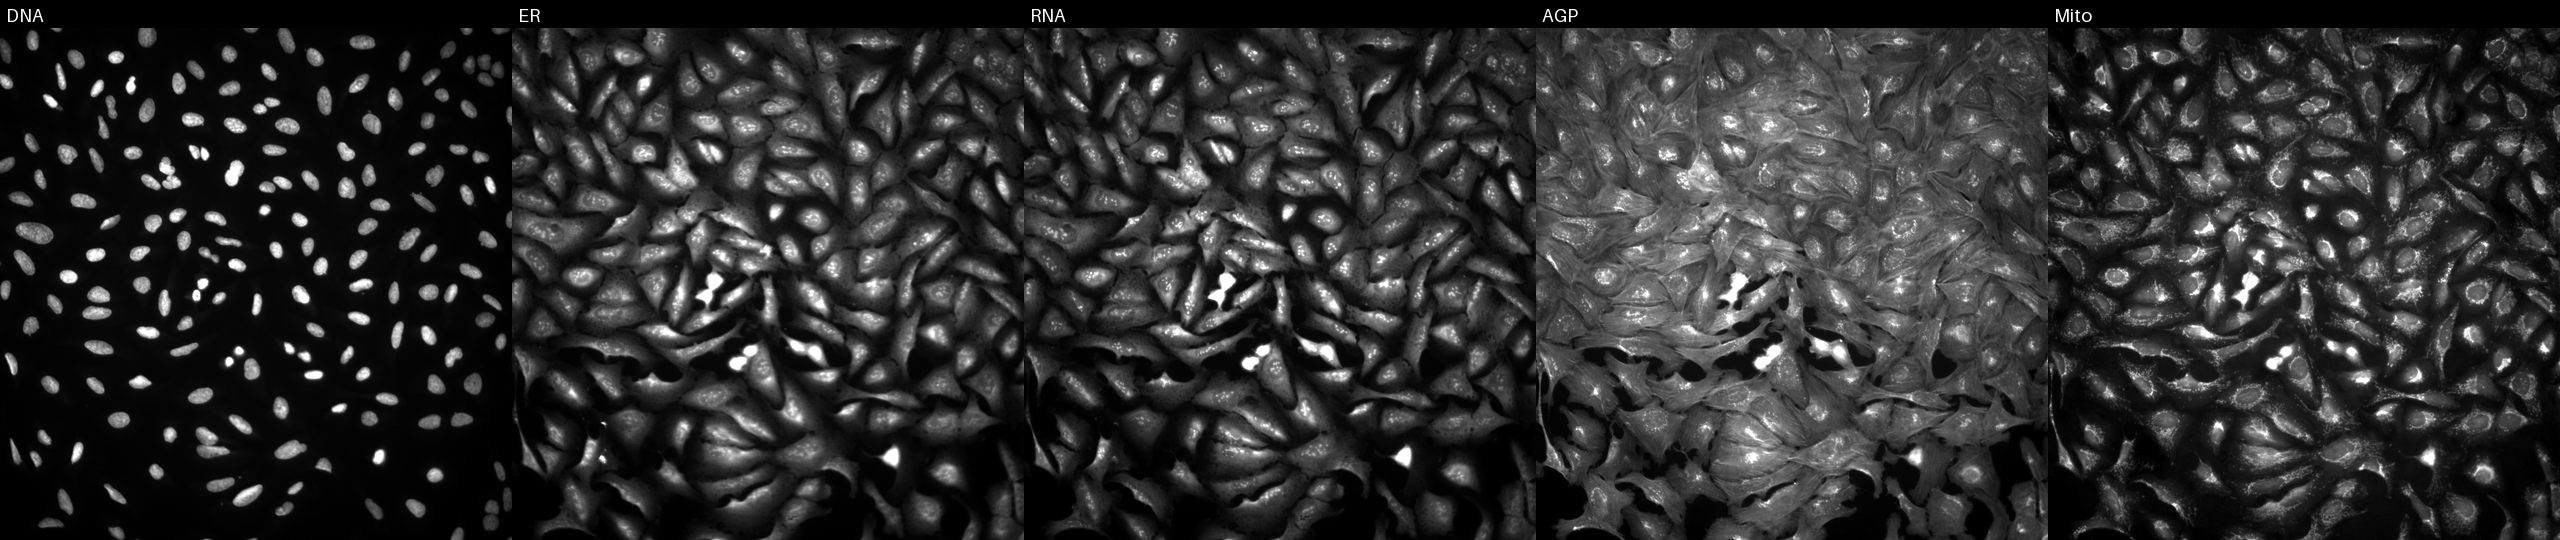
The five panels, left to right, show DNA, ER, RNA, AGP, and Mito. U2OS osteosarcoma cells with CLIC5 overexpressed (ORF) (JUMP id JCP2022_903181). Cell Painting assay, JUMP-CP dataset.